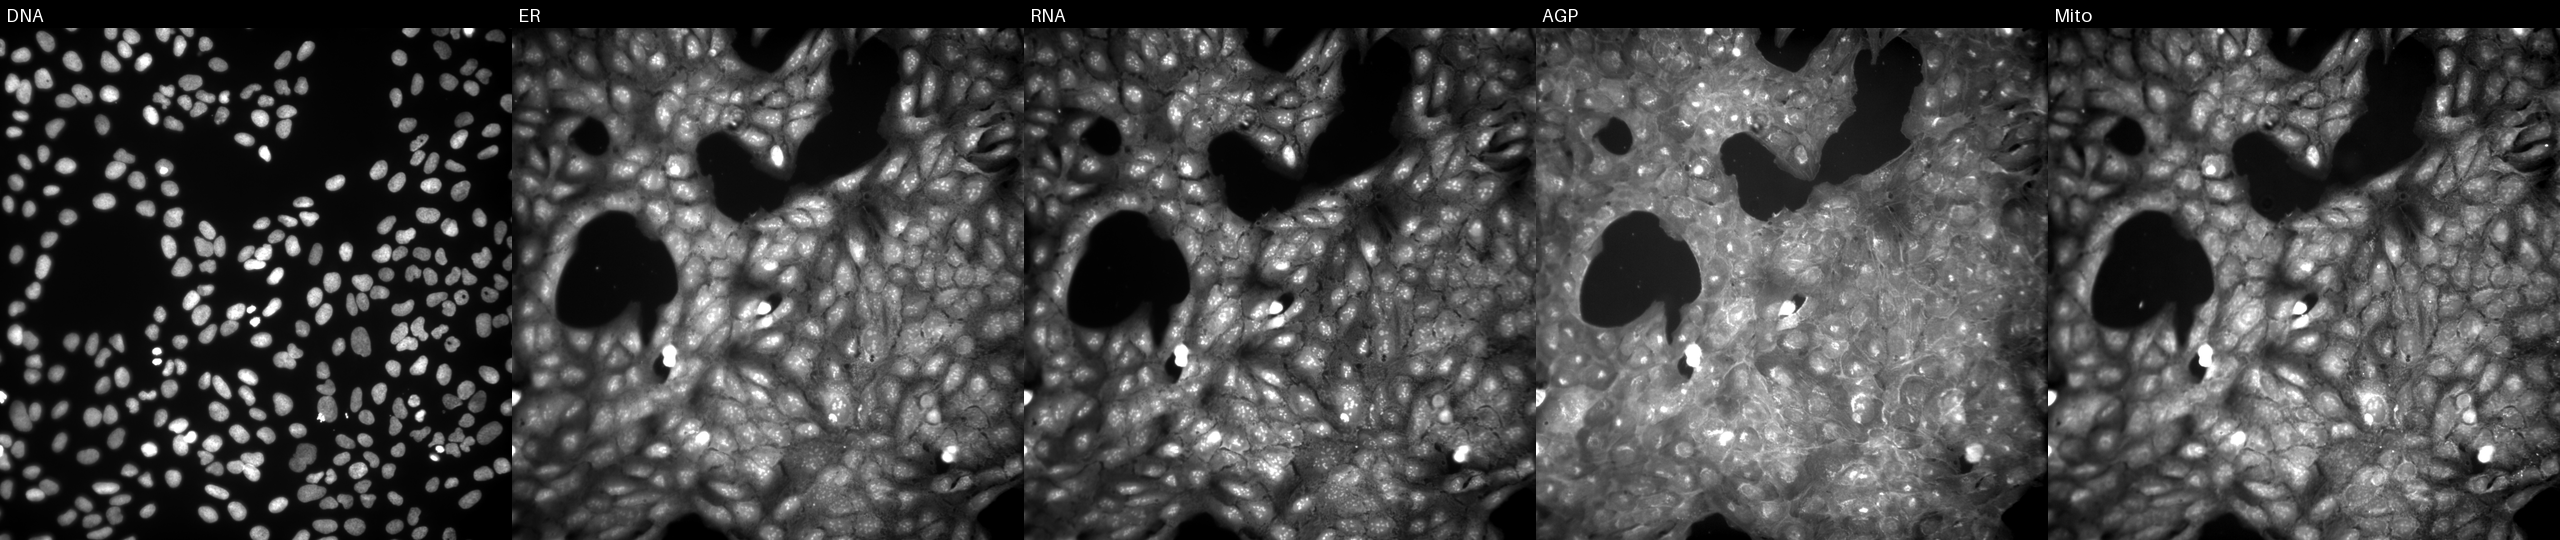
This image strip shows the five Cell Painting channels for a single field of U2OS cells treated with a small-molecule compound (InChIKey CAQBSYMXCGBEHR-UHFFFAOYSA-N). Channels (left→right): Hoechst 33342, concanavalin A, SYTO 14, phalloidin and WGA, MitoTracker.